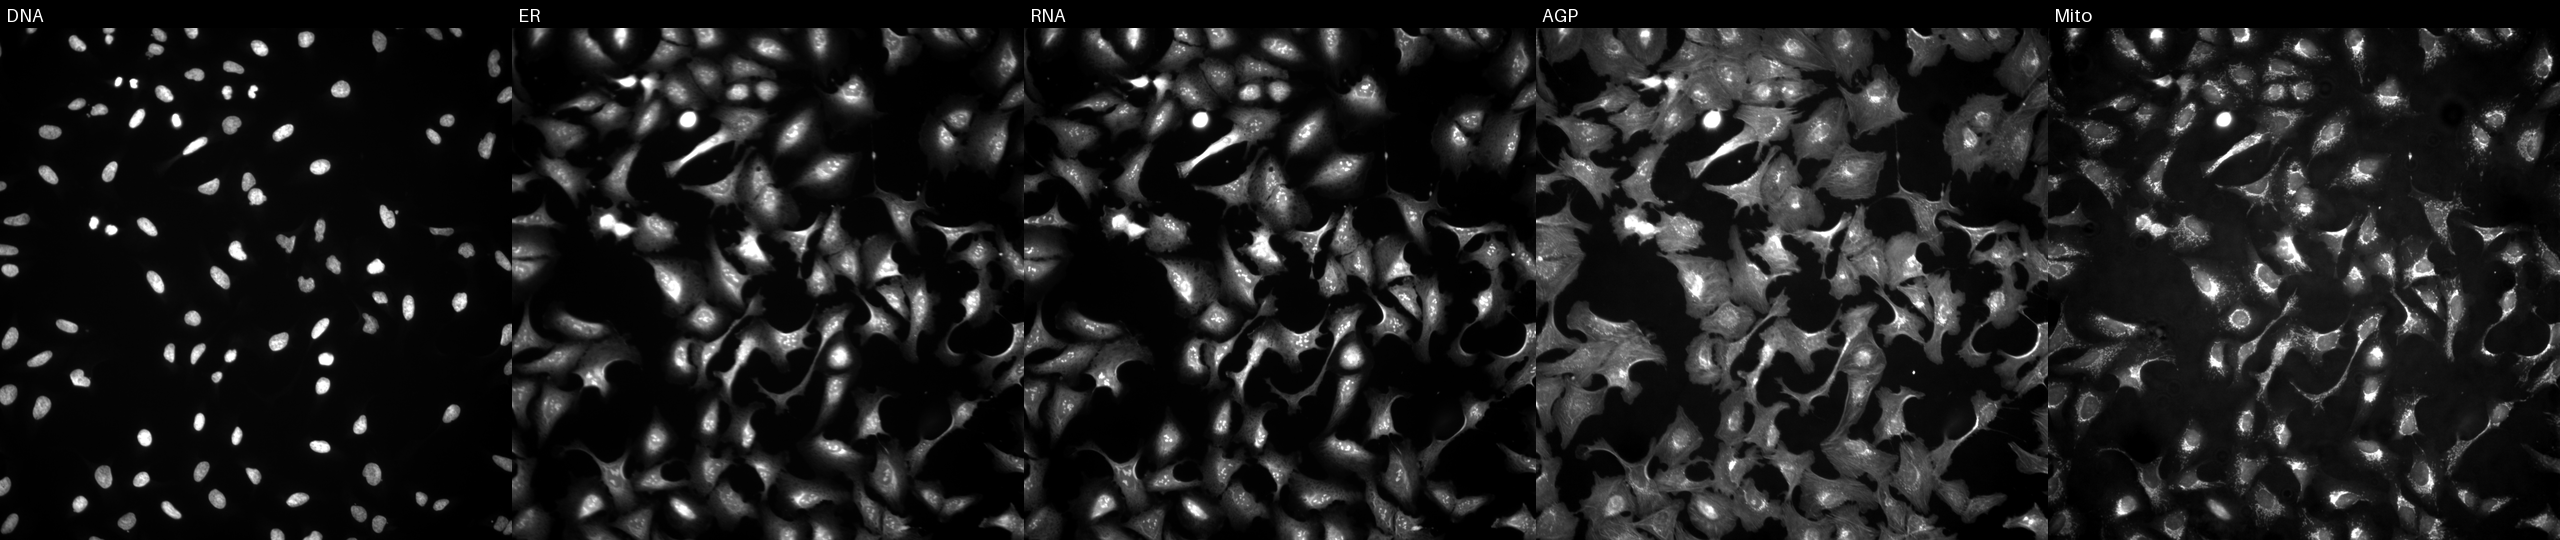
Five-channel Cell Painting image of U2OS cells overexpressing HK3 via ORF transduction (JUMP id JCP2022_905957). Panels show, left to right, Hoechst 33342, concanavalin A, SYTO 14, phalloidin and WGA, MitoTracker.